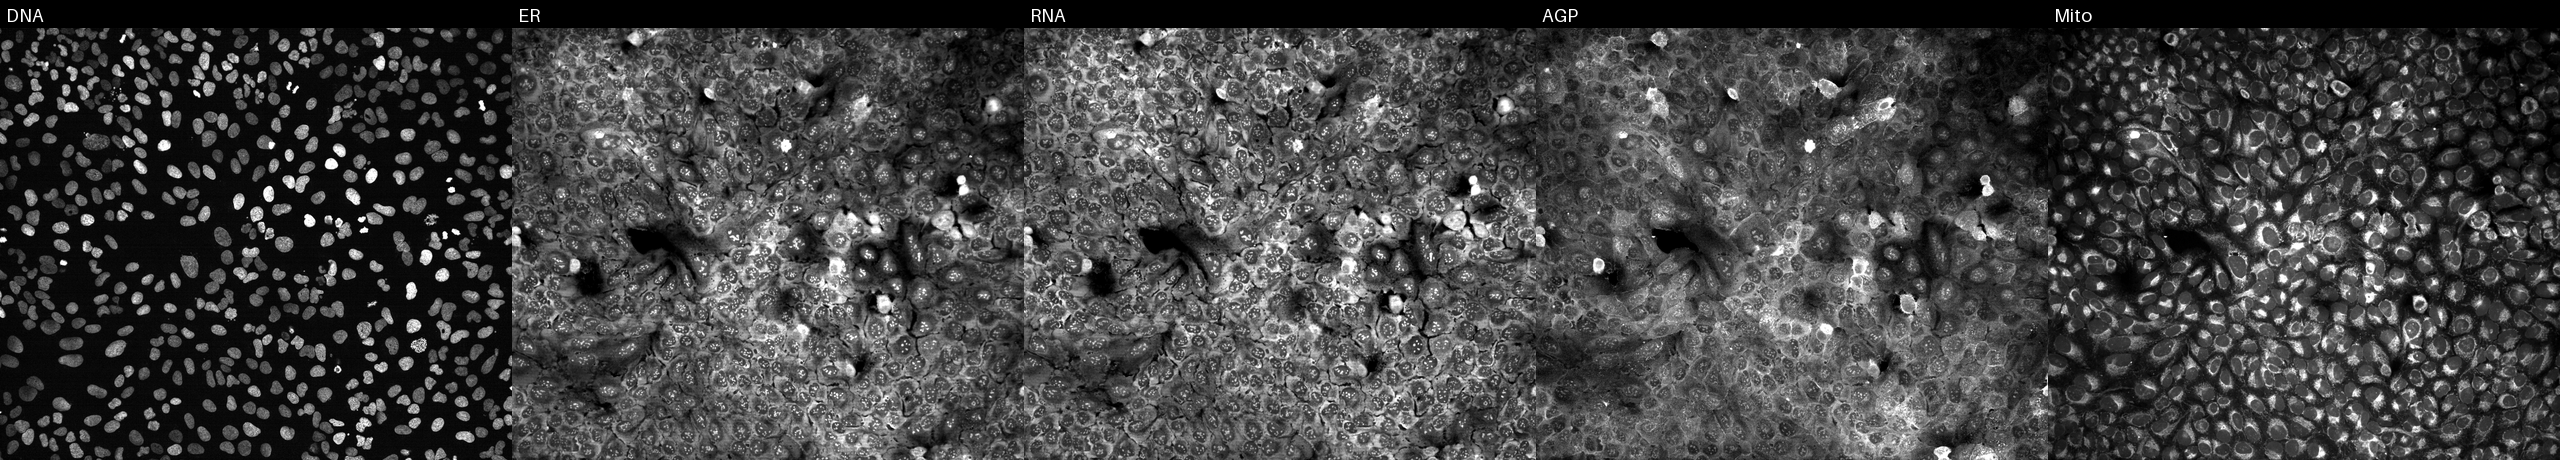
High-content fluorescence microscopy (Cell Painting). Cell line: U2OS. Perturbation: with KYAT1 knocked out by CRISPR. From left to right: DNA, ER, RNA, AGP, and Mito.